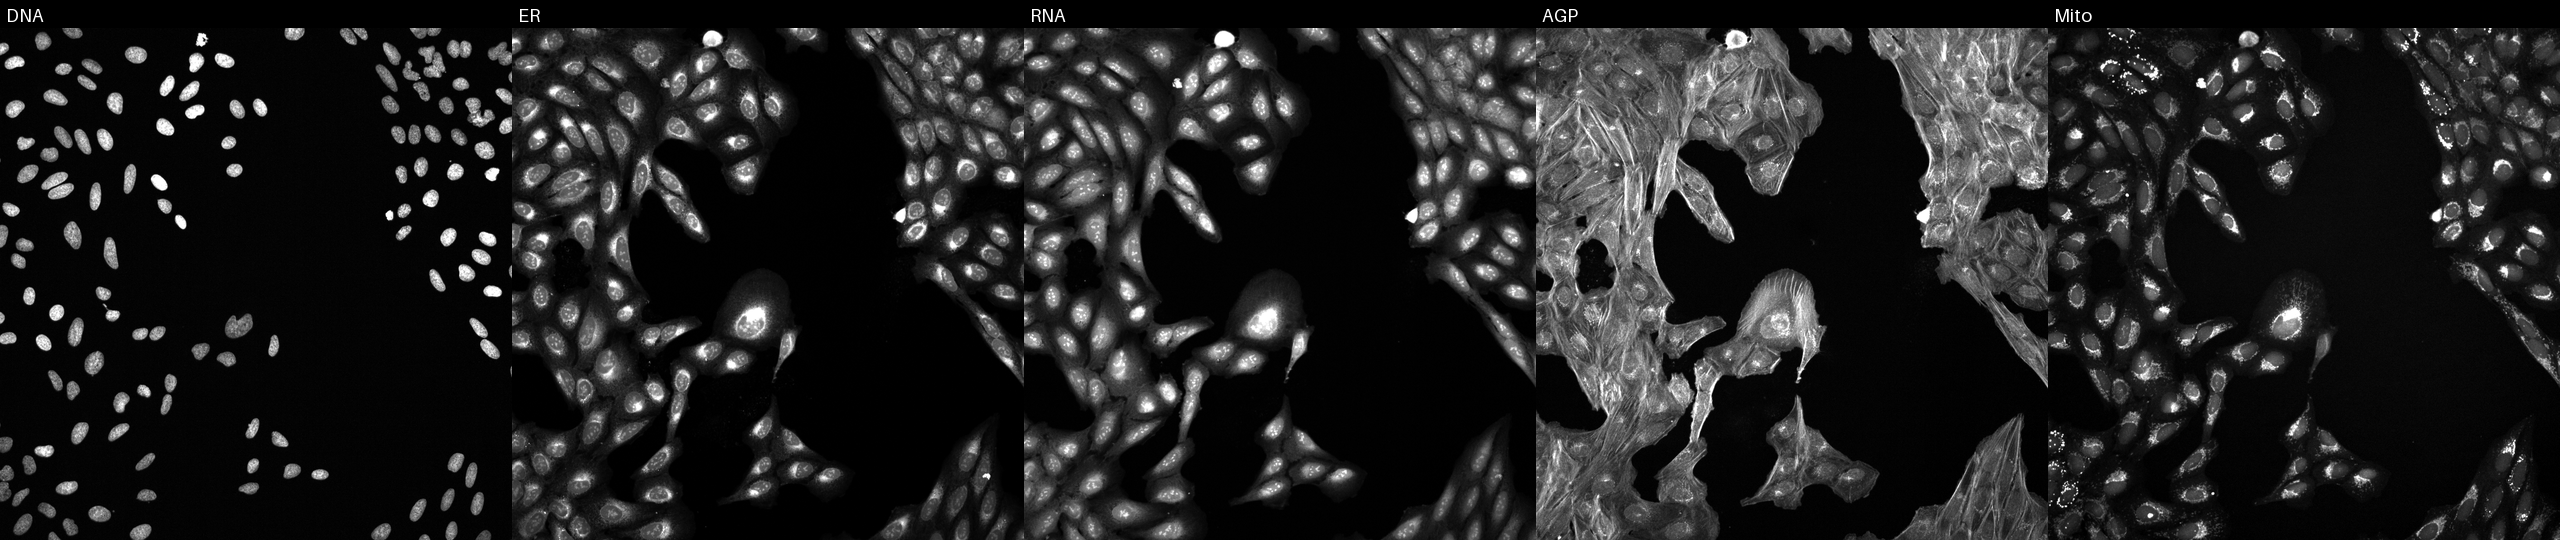
The five panels, left to right, show DNA (nuclei); ER (endoplasmic reticulum); RNA (nucleoli and cytoplasmic RNA); AGP (actin cytoskeleton, Golgi, and plasma membrane); Mito (mitochondria). U2OS osteosarcoma cells perturbed with a small-molecule compound (InChIKey JIZAHRSUUHPPKV-UHFFFAOYSA-N). Cell Painting assay, JUMP-CP dataset.